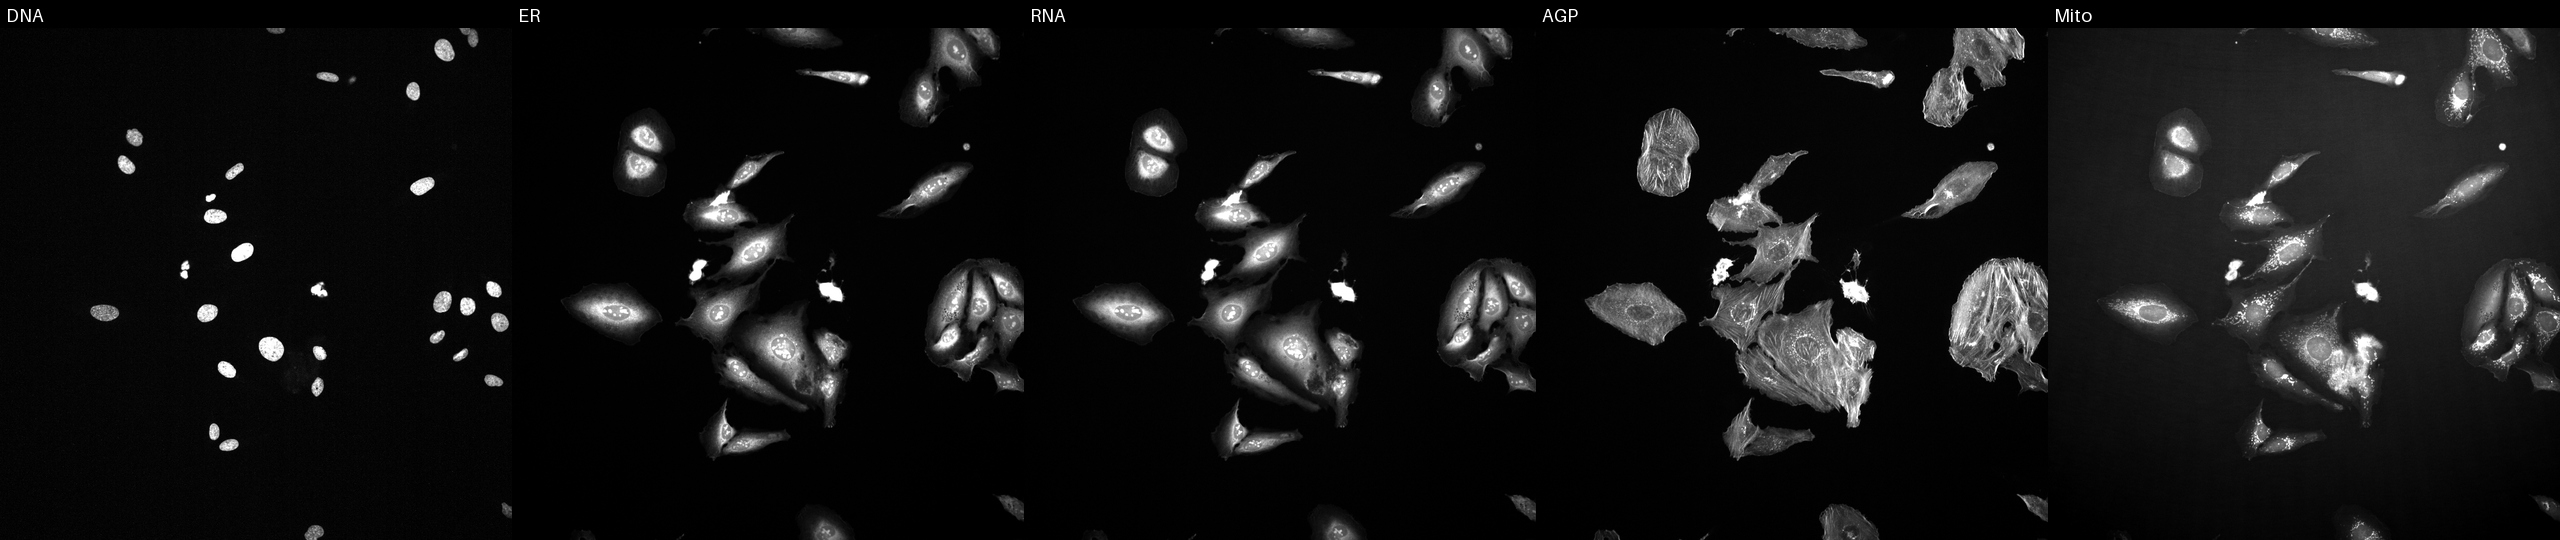
High-content fluorescence microscopy (Cell Painting). Cell line: U2OS. Perturbation: exposed to a small-molecule compound (InChIKey MAASHDQFQDDECQ-UHFFFAOYSA-N) (JUMP id JCP2022_052804). Channels (left→right): Hoechst 33342, concanavalin A, SYTO 14, phalloidin and WGA, MitoTracker.